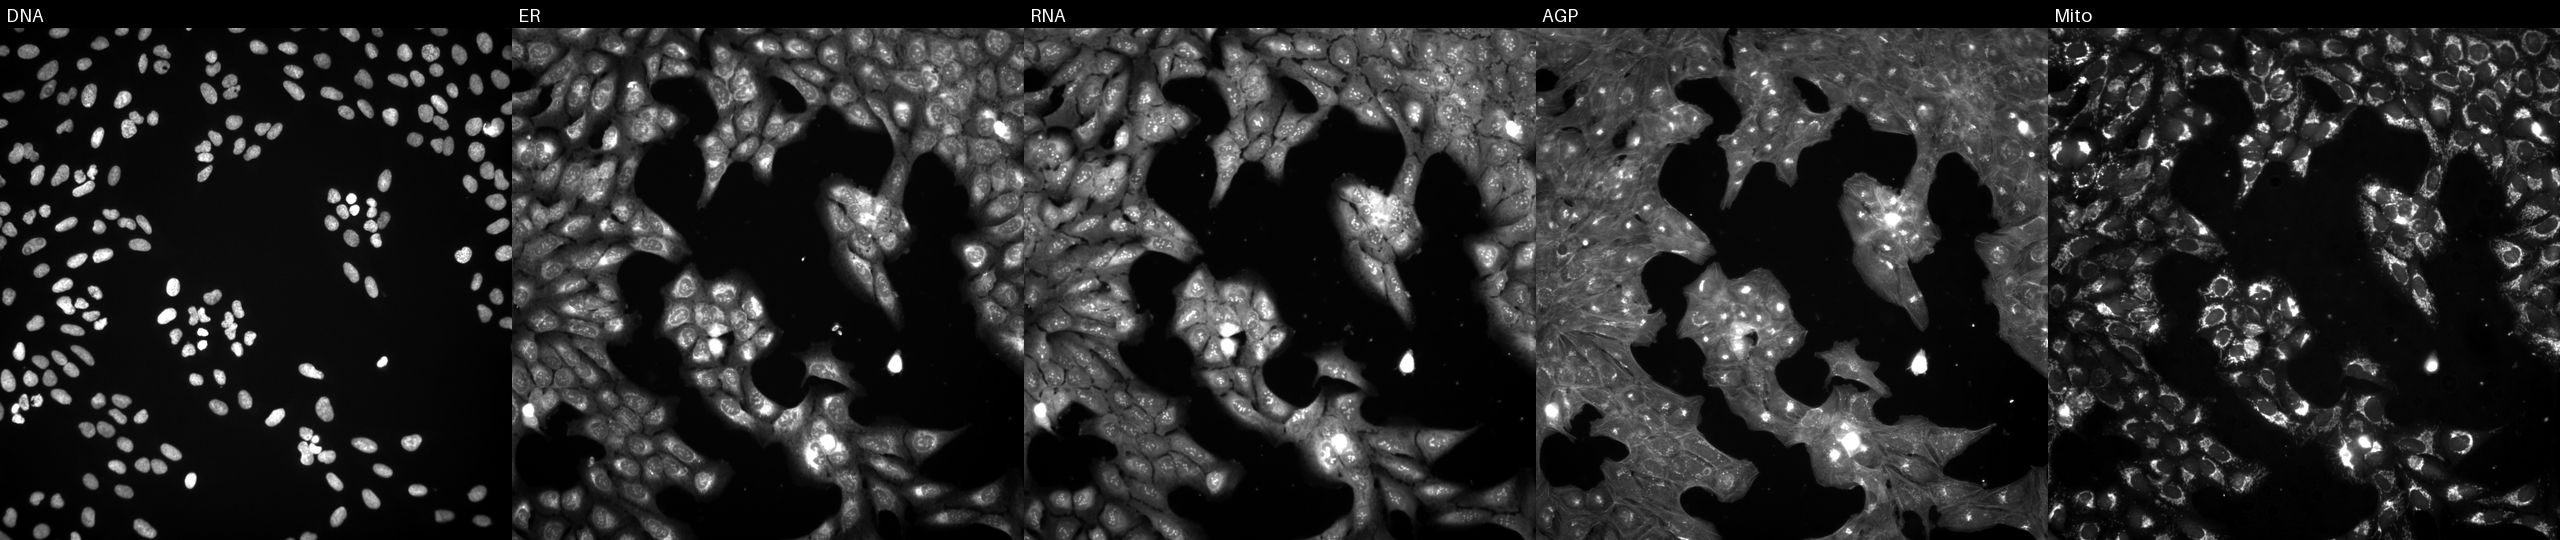
JUMP Cell Painting — COMPOUND plate. U2OS cells exposed to a small-molecule compound (InChIKey MHMINAYLMNBGSM-UHFFFAOYSA-N) (JUMP id JCP2022_054204). From left to right: DNA (nuclei); ER (endoplasmic reticulum); RNA (nucleoli and cytoplasmic RNA); AGP (actin cytoskeleton, Golgi, and plasma membrane); Mito (mitochondria).